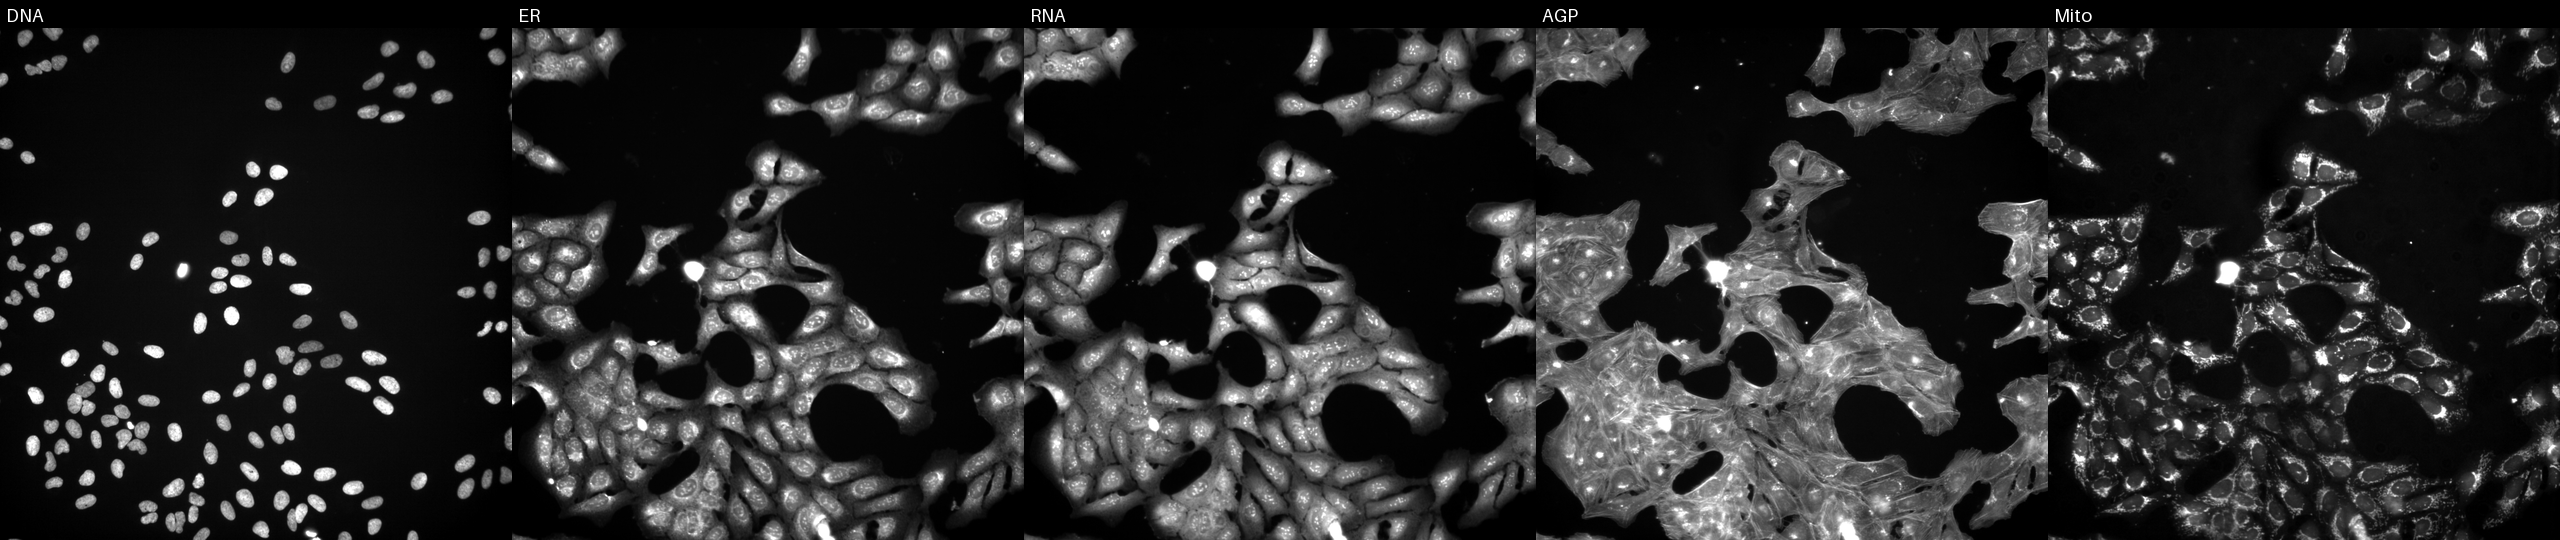
This image strip shows the five Cell Painting channels for a single field of U2OS cells exposed to a small-molecule compound (InChIKey AUMHDRMJJNZTPB-UHFFFAOYSA-N). From left to right: DNA, ER, RNA, AGP, and Mito. Source 3, plate JCPQC053, well N09.